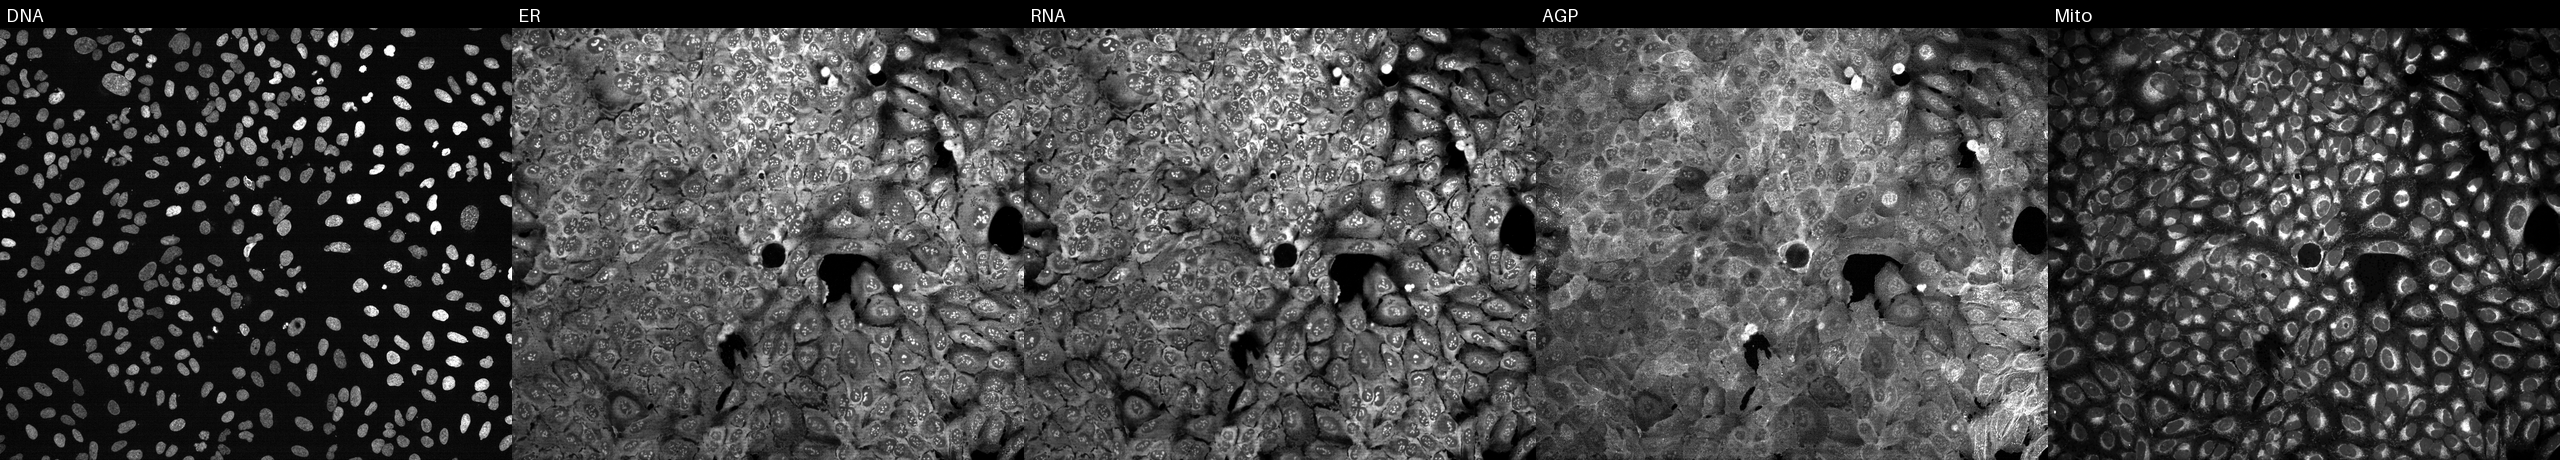
This image strip shows the five Cell Painting channels for a single field of U2OS cells with UGT3A2 knocked out by CRISPR (JUMP id JCP2022_807534). Channels (left→right): DNA (nuclei); ER (endoplasmic reticulum); RNA (nucleoli and cytoplasmic RNA); AGP (actin cytoskeleton, Golgi, and plasma membrane); Mito (mitochondria). Source 13, plate CP-CC9-R2-02, well N03.